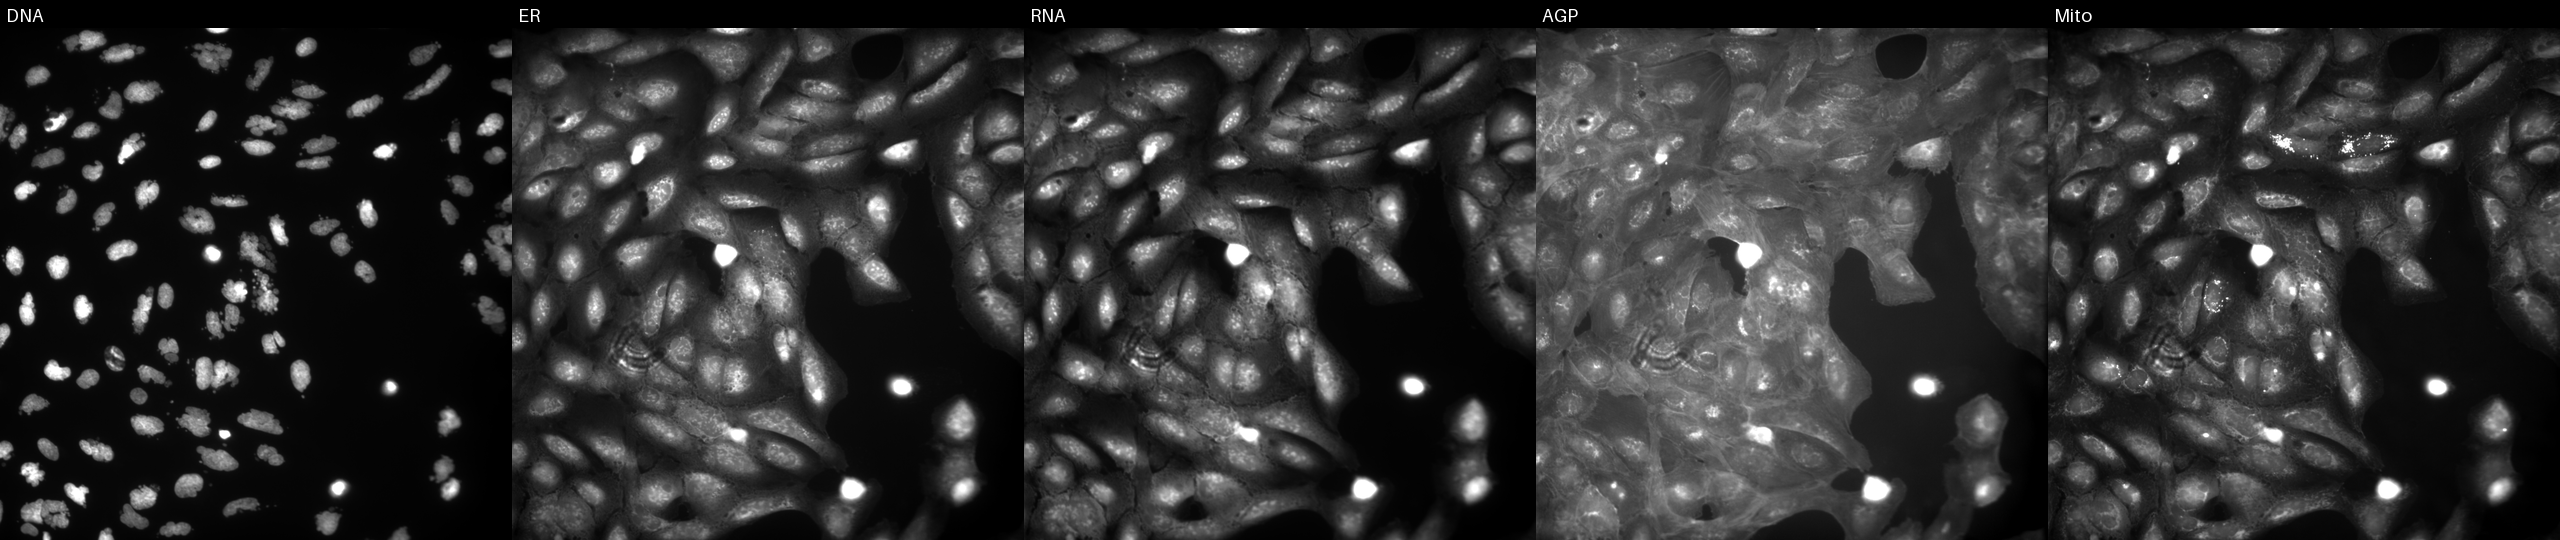
From left to right: DNA, ER, RNA, AGP, and Mito. U2OS osteosarcoma cells treated with AMG900 (positive-control compound) (JUMP id JCP2022_037716). Cell Painting assay, JUMP-CP dataset. Source 9, plate GR00003381, well Z48.